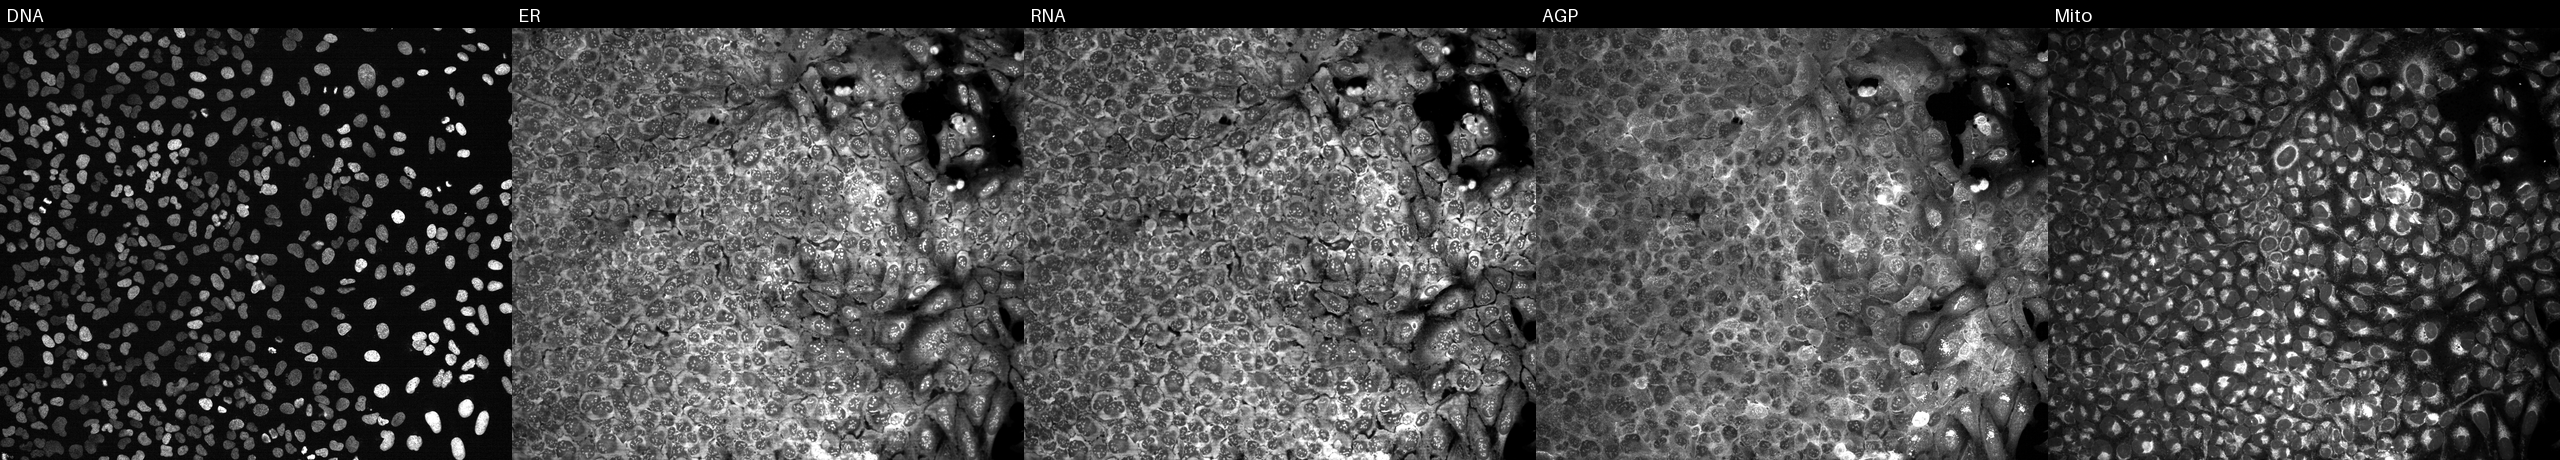
JUMP Cell Painting — CRISPR plate. U2OS cells with ASPG knocked out by CRISPR (JUMP id JCP2022_800653). Panels show, left to right, DNA (nuclei); ER (endoplasmic reticulum); RNA (nucleoli and cytoplasmic RNA); AGP (actin cytoskeleton, Golgi, and plasma membrane); Mito (mitochondria). Source 13, plate CP-CC9-R4-03, well C12.